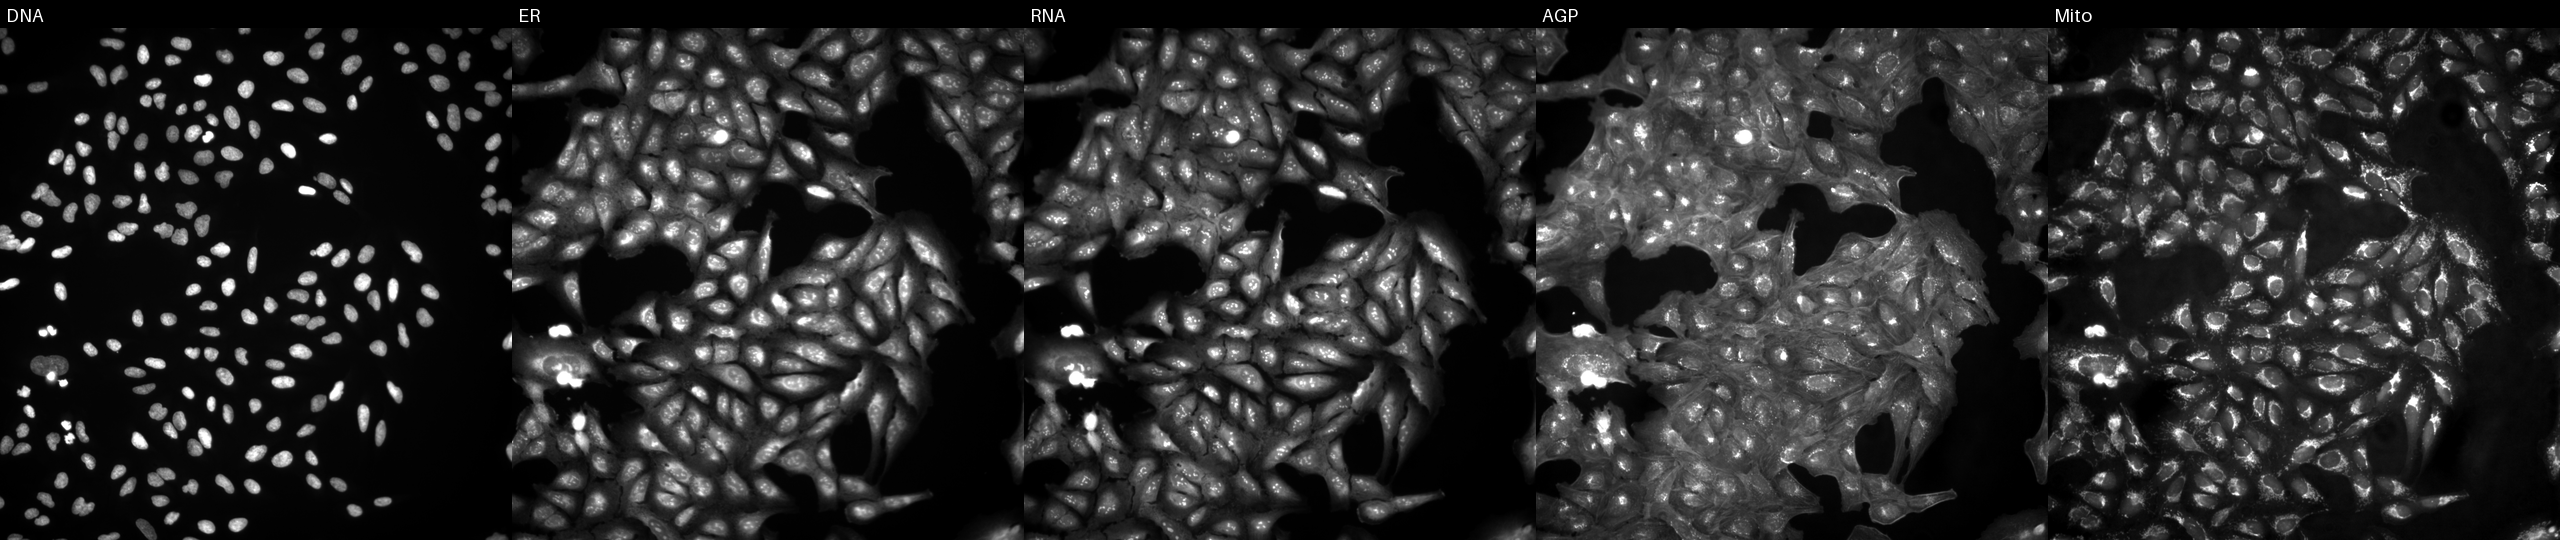
The five panels, left to right, show Hoechst 33342, concanavalin A, SYTO 14, phalloidin and WGA, MitoTracker. U2OS osteosarcoma cells in an empty control well (no perturbation) (JUMP id JCP2022_999999). Cell Painting assay, JUMP-CP dataset.